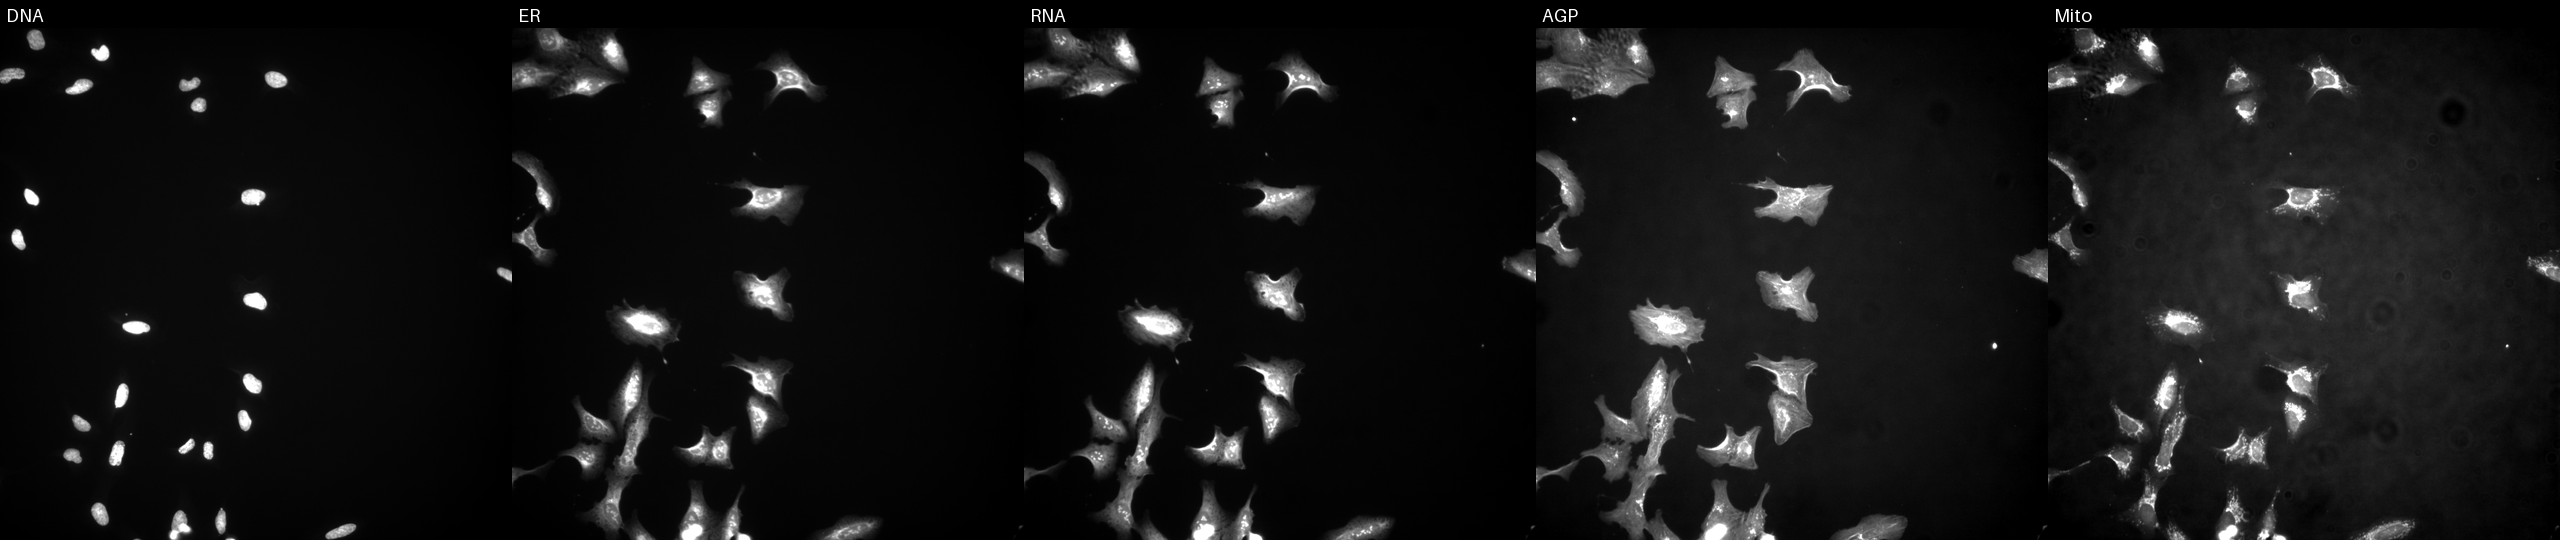
This image strip shows the five Cell Painting channels for a single field of U2OS cells transduced with an ORF construct for SNHG32. Channels (left→right): DNA (nuclei); ER (endoplasmic reticulum); RNA (nucleoli and cytoplasmic RNA); AGP (actin cytoskeleton, Golgi, and plasma membrane); Mito (mitochondria).